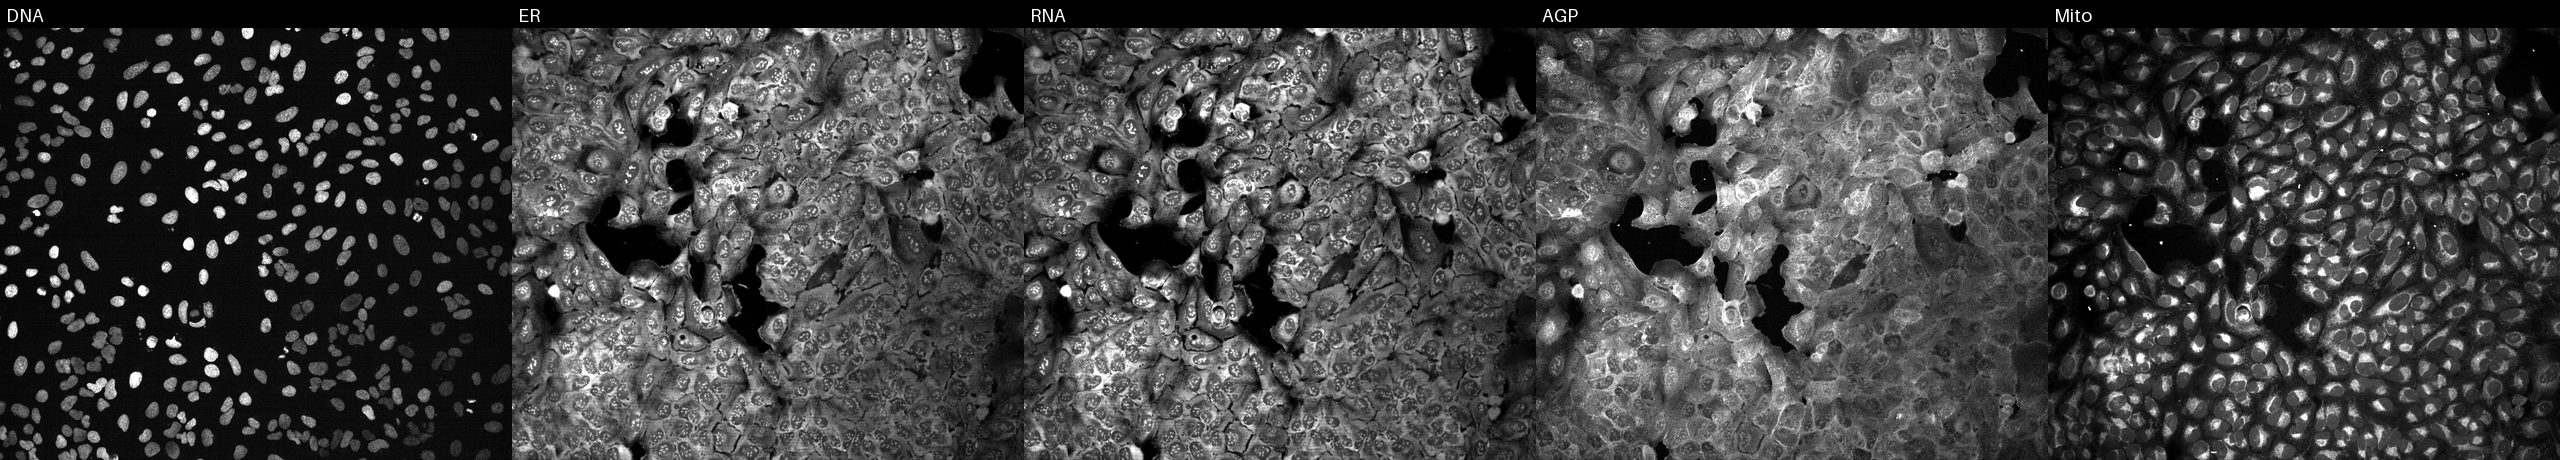
JUMP Cell Painting — CRISPR plate. U2OS cells CRISPR-edited to disrupt NAE1. The five panels, left to right, show Hoechst 33342, concanavalin A, SYTO 14, phalloidin and WGA, MitoTracker. Source 13, plate CP-CC9-R2-02, well H21.